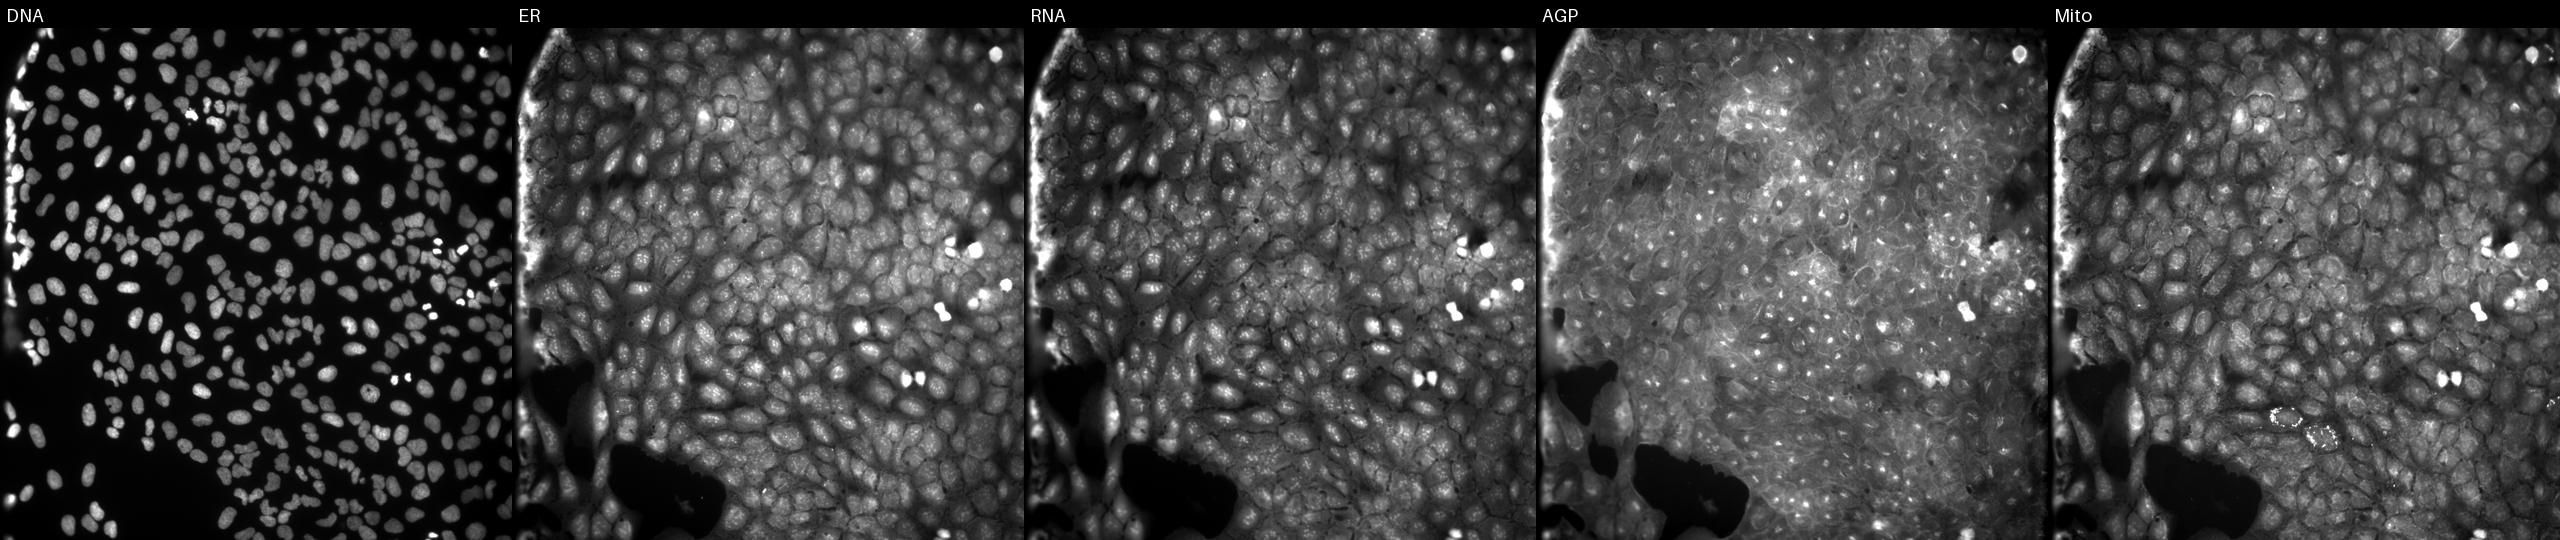
Five-channel Cell Painting image of U2OS cells treated with a small-molecule compound (InChIKey ZGBSFGYLPBIQHZ-UHFFFAOYSA-N) [SMILES: COc1ccc(C2=NN(C(=O)CCCC(=O)O)C(c3ccc(F)cc3)C2)cc1OC]. The five panels, left to right, show DNA, ER, RNA, AGP, and Mito.